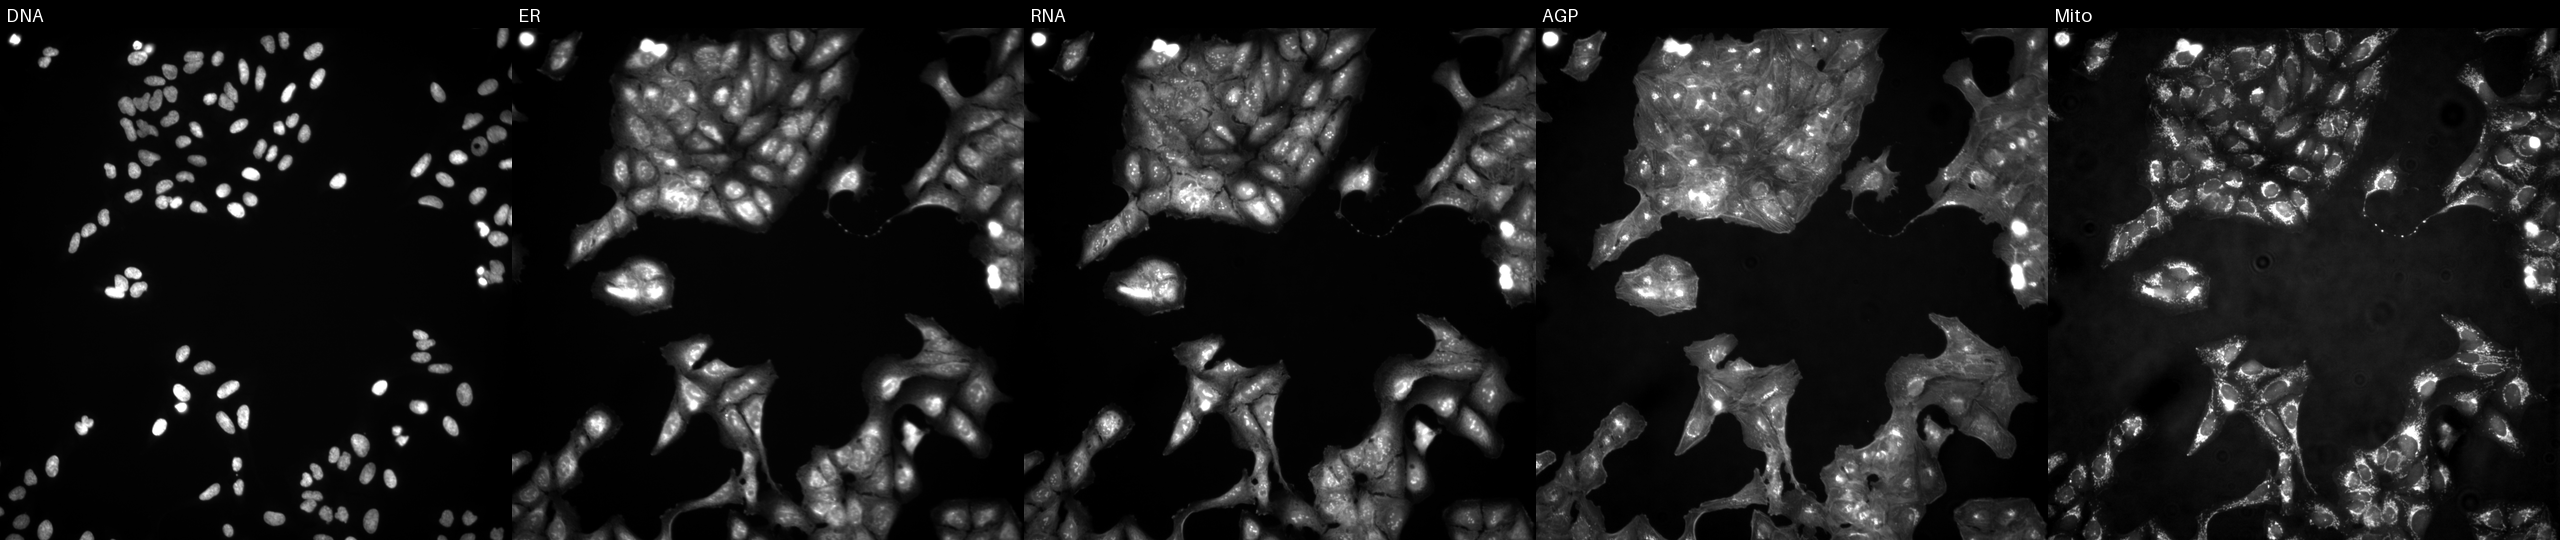
High-content fluorescence microscopy (Cell Painting). Cell line: U2OS. Perturbation: in an empty control well (no perturbation). Panels show, left to right, DNA, ER, RNA, AGP, and Mito.